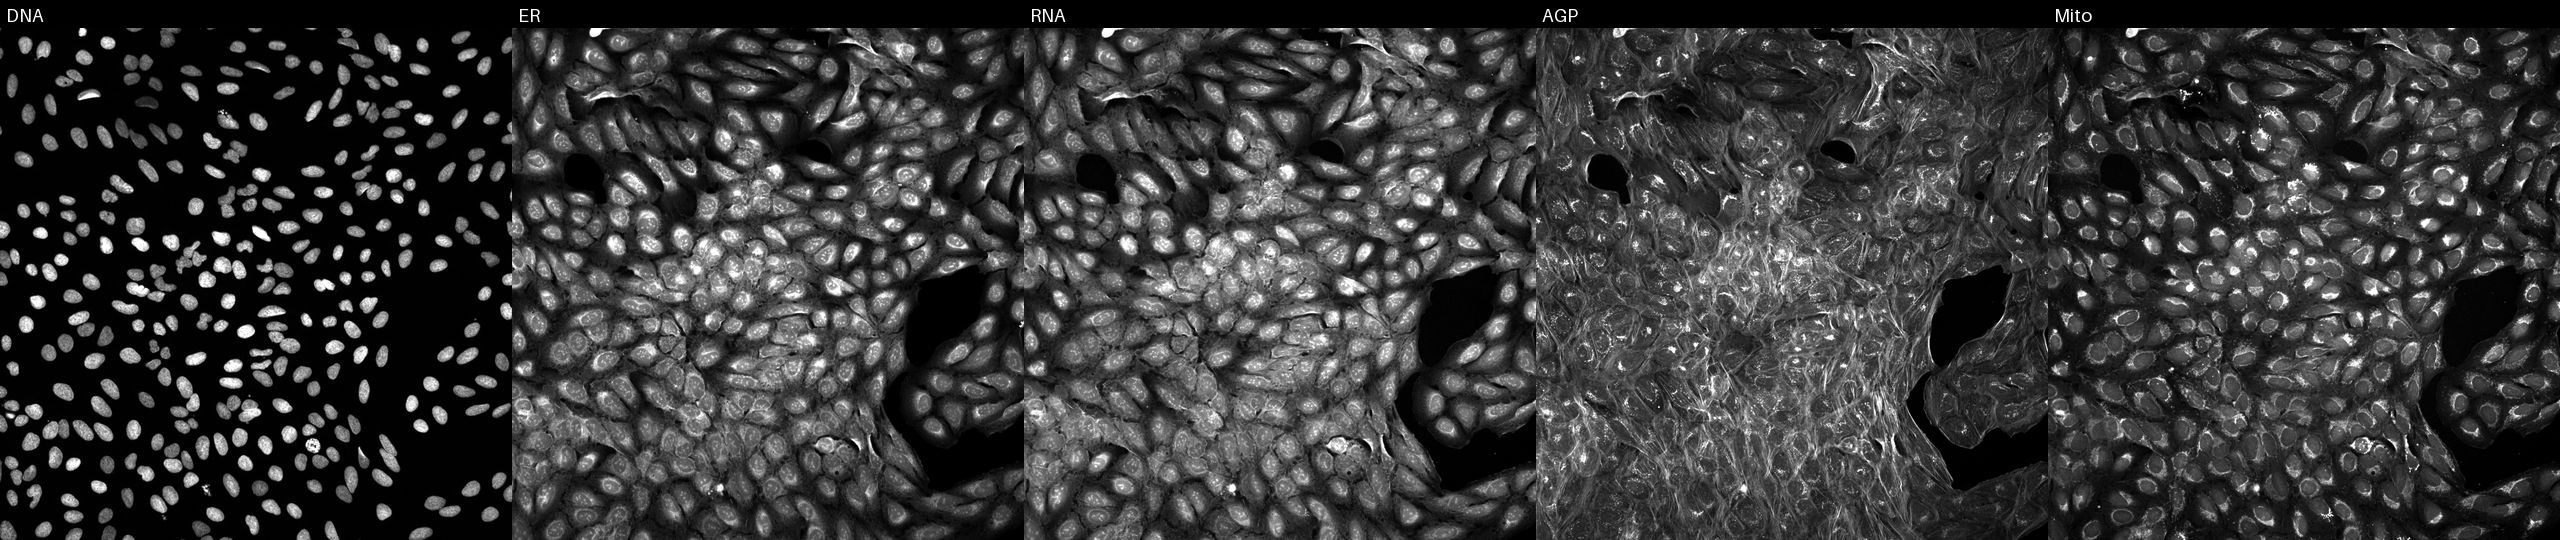
High-content fluorescence microscopy (Cell Painting). Cell line: U2OS. Perturbation: treated with a small-molecule compound (InChIKey PDMUGYOXRHVNMO-UHFFFAOYSA-N) (JUMP id JCP2022_067886). The five panels, left to right, show Hoechst 33342, concanavalin A, SYTO 14, phalloidin and WGA, MitoTracker.